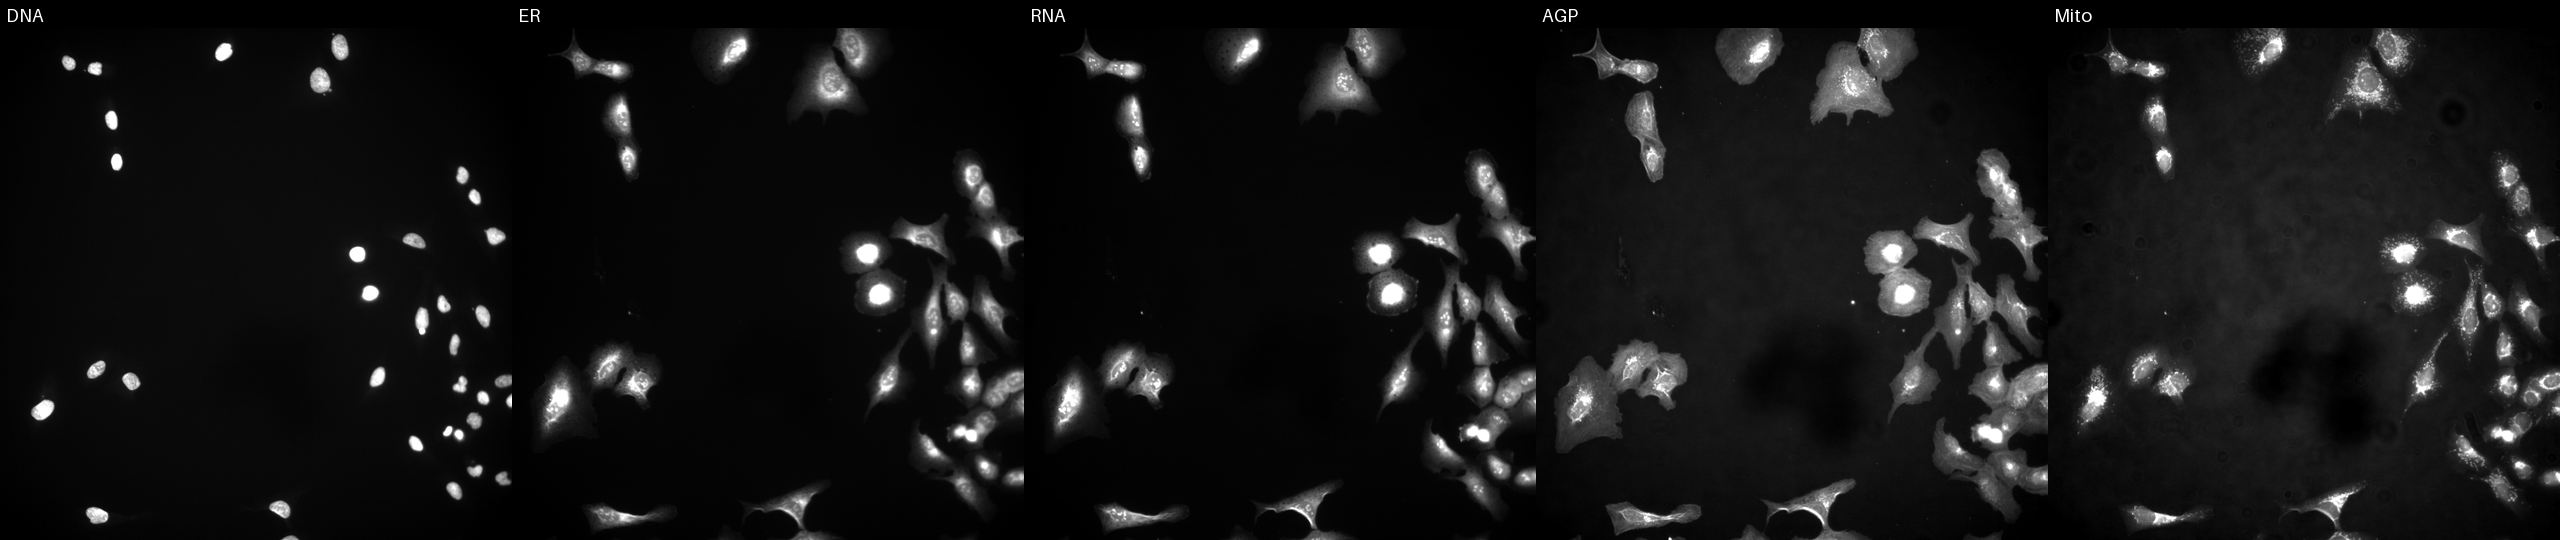
Five-channel Cell Painting image of U2OS cells with XLOC_l2_008600 overexpressed (ORF) (JUMP id JCP2022_909885). The five panels, left to right, show DNA (nuclei); ER (endoplasmic reticulum); RNA (nucleoli and cytoplasmic RNA); AGP (actin cytoskeleton, Golgi, and plasma membrane); Mito (mitochondria). Source 4, plate BR00124790, well M18.